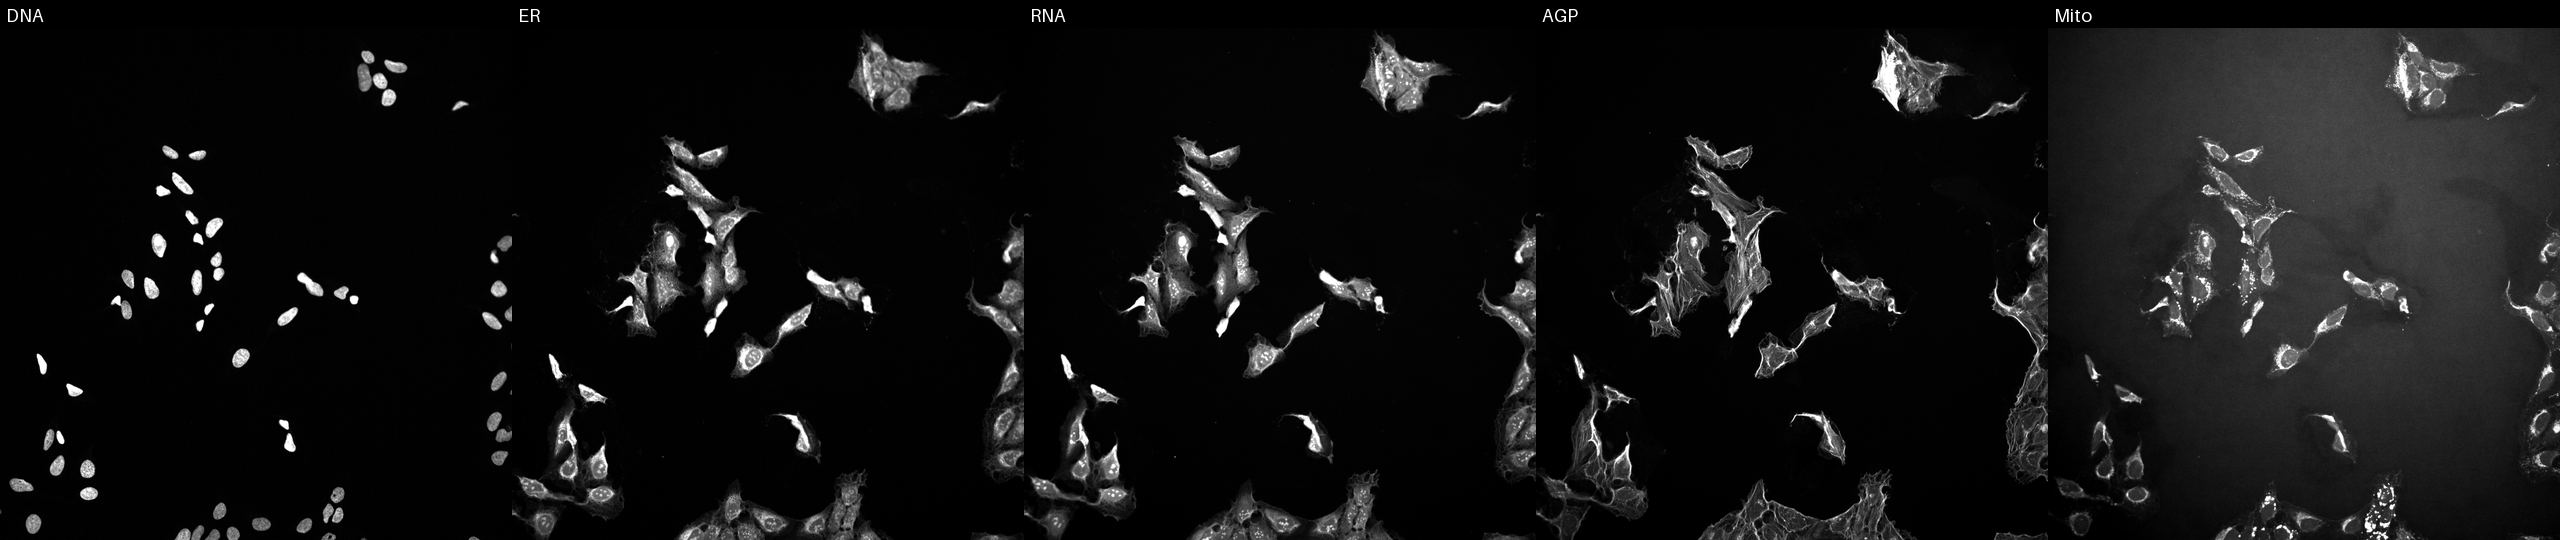
Five-channel Cell Painting image of U2OS cells treated with DMSO vehicle only (negative control). Panels show, left to right, DNA, ER, RNA, AGP, and Mito.